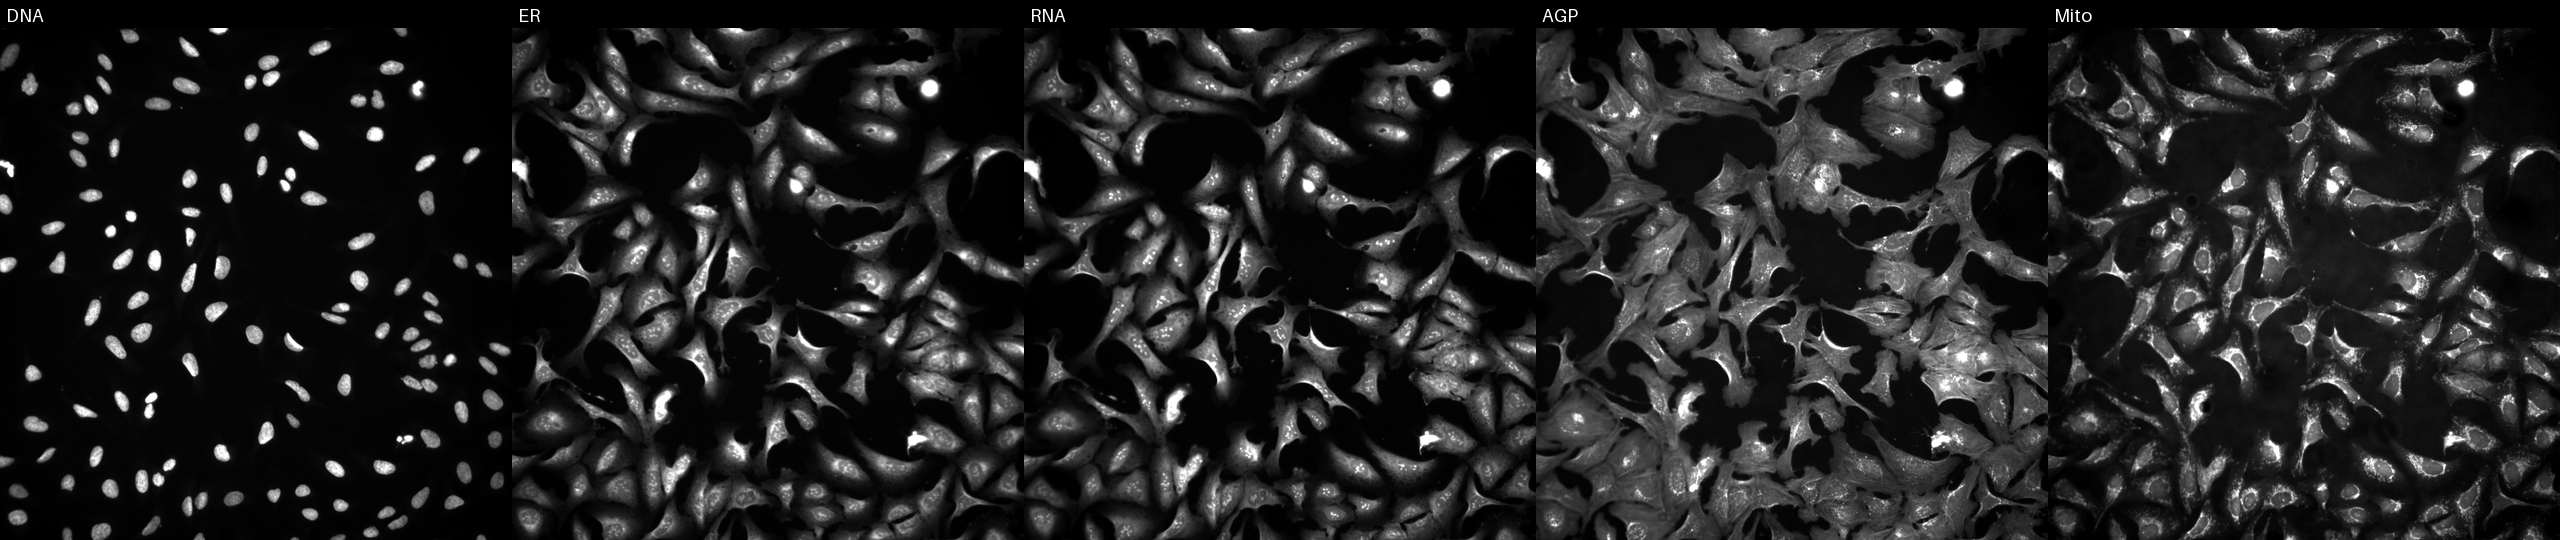
Five-channel Cell Painting image of U2OS cells overexpressing PTPN2 via ORF transduction. Panels show, left to right, DNA, ER, RNA, AGP, and Mito.